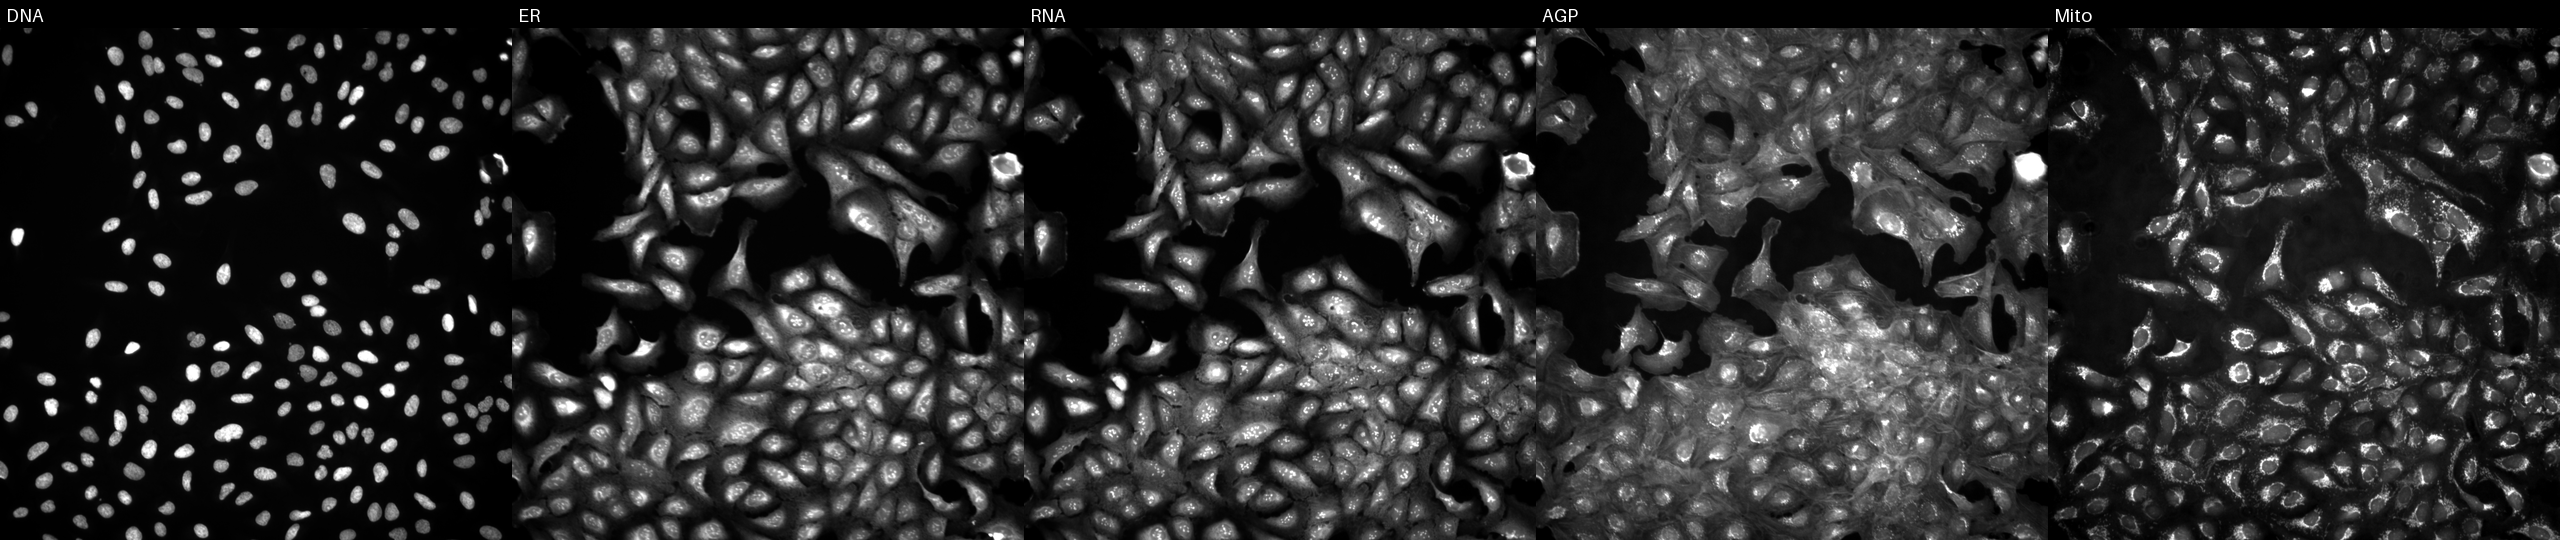
This image strip shows the five Cell Painting channels for a single field of U2OS cells untreated (empty-well control) (JUMP id JCP2022_999999). Panels show, left to right, DNA, ER, RNA, AGP, and Mito. Source 4, plate BR00124793, well M06.